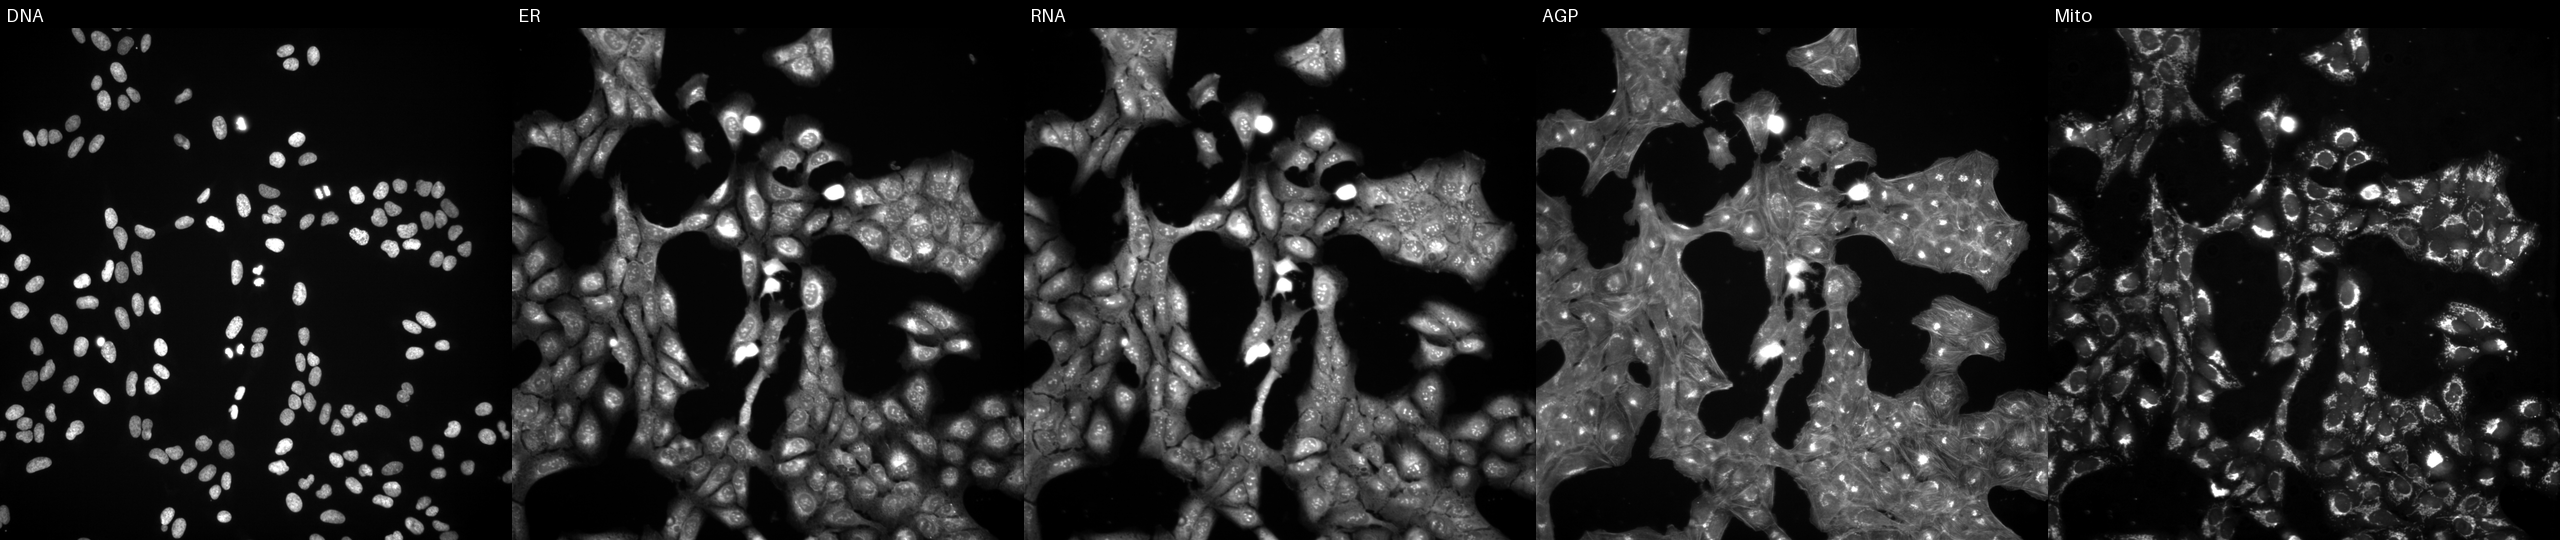
This image strip shows the five Cell Painting channels for a single field of U2OS cells treated with a small-molecule compound (JUMP id JCP2022_071301). Panels show, left to right, DNA (nuclei); ER (endoplasmic reticulum); RNA (nucleoli and cytoplasmic RNA); AGP (actin cytoskeleton, Golgi, and plasma membrane); Mito (mitochondria).